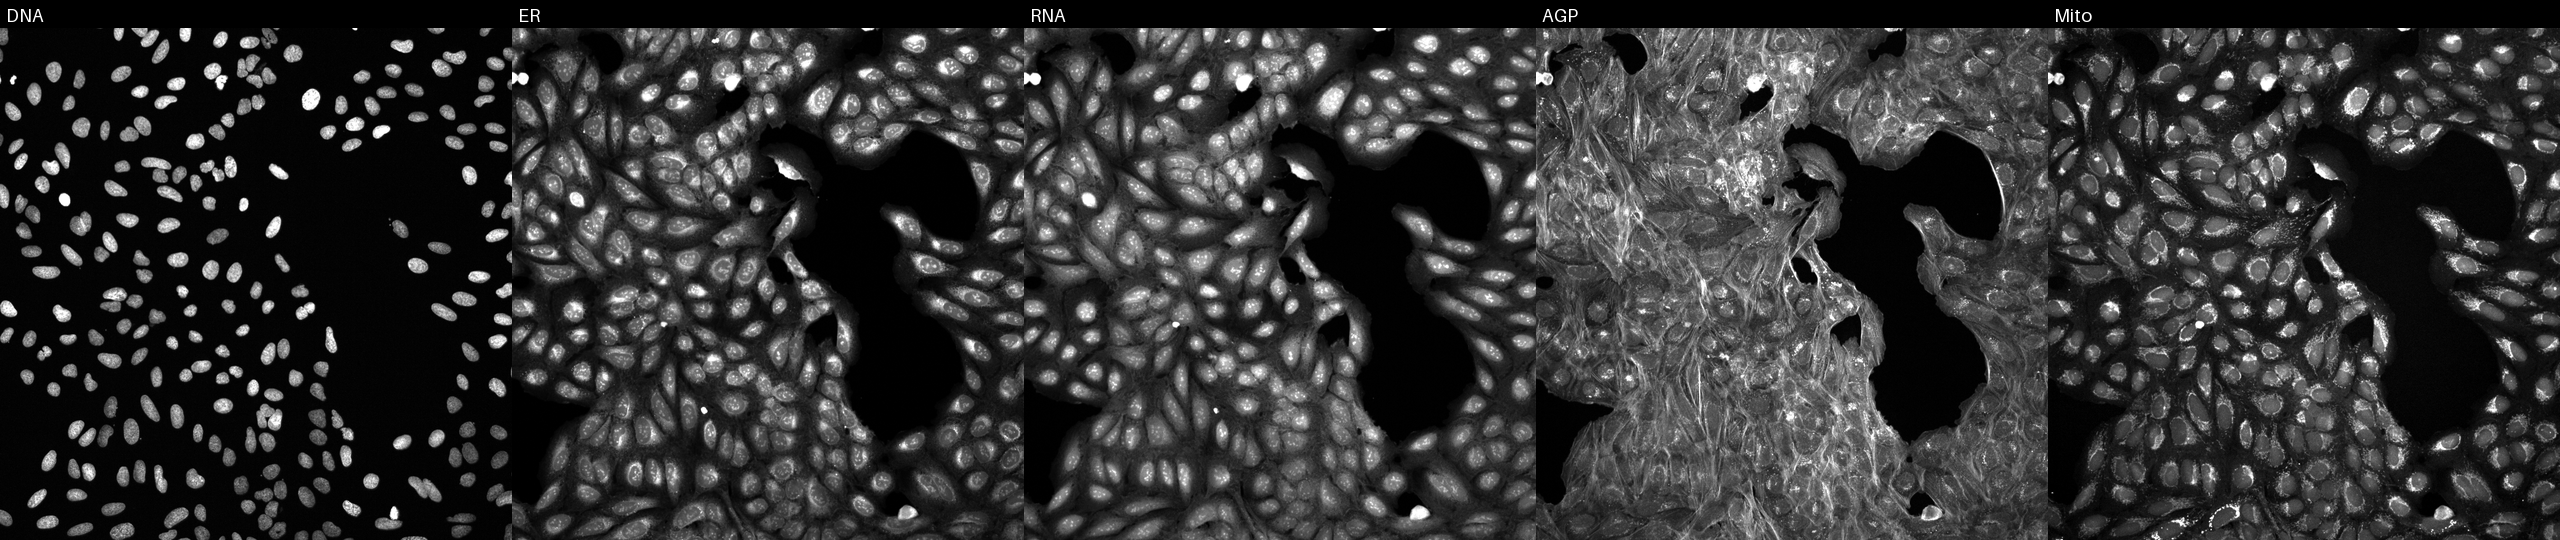
This image strip shows the five Cell Painting channels for a single field of U2OS cells treated with a small-molecule compound (InChIKey DJKJVWJQAVGLHJ-UHFFFAOYSA-N) (JUMP id JCP2022_016288). The five panels, left to right, show Hoechst 33342, concanavalin A, SYTO 14, phalloidin and WGA, MitoTracker. Source 6, plate 110000294901, well A11.